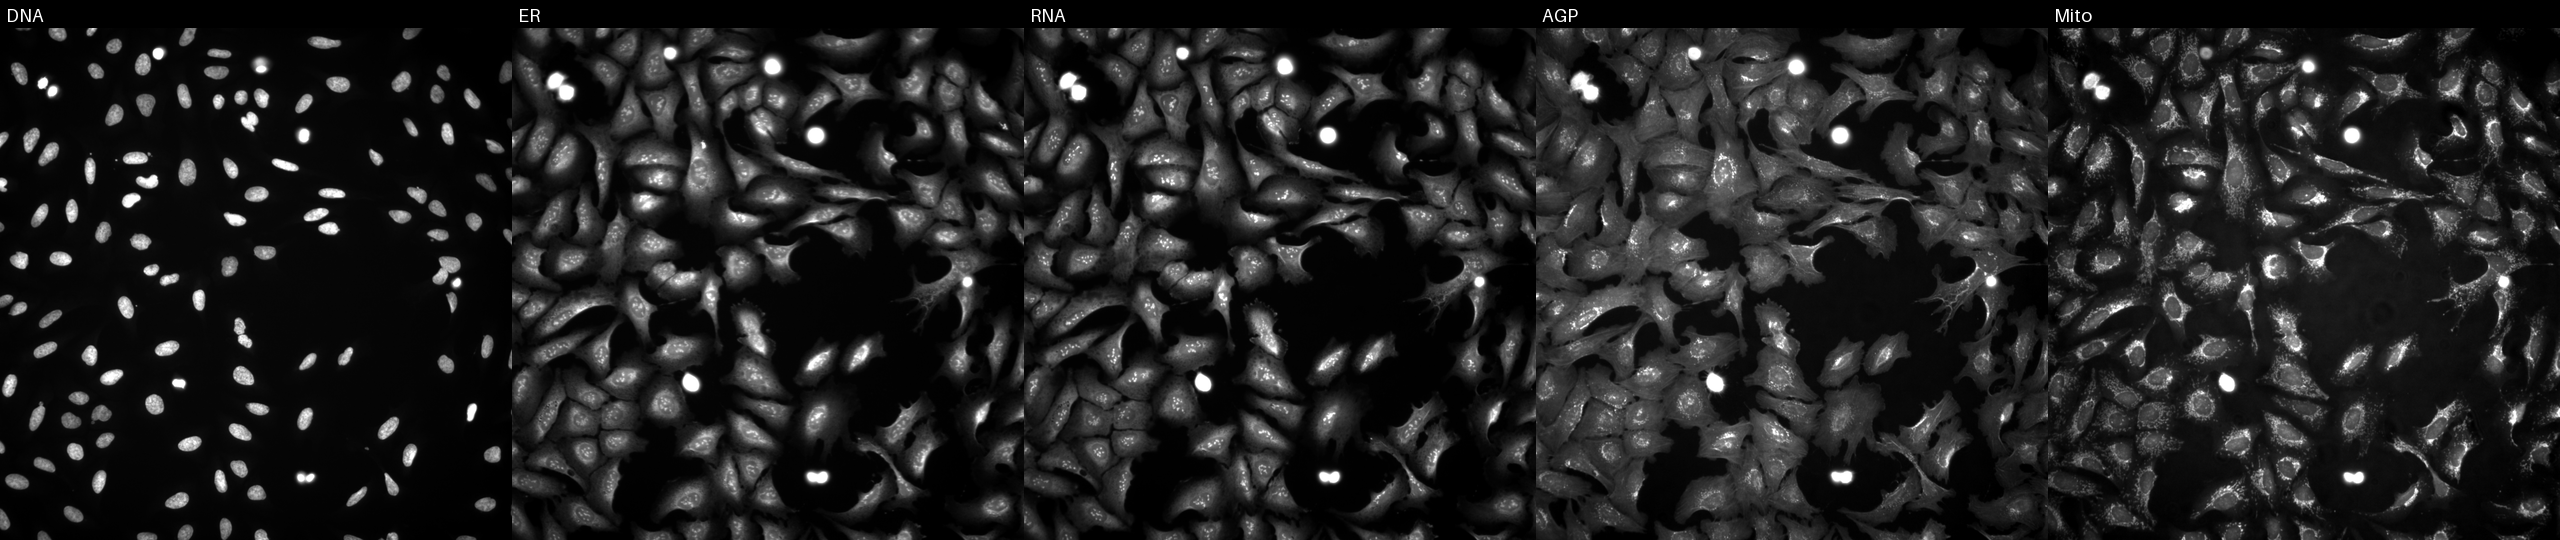
This image strip shows the five Cell Painting channels for a single field of U2OS cells with SMU1 overexpressed (ORF). From left to right: DNA (nuclei); ER (endoplasmic reticulum); RNA (nucleoli and cytoplasmic RNA); AGP (actin cytoskeleton, Golgi, and plasma membrane); Mito (mitochondria).